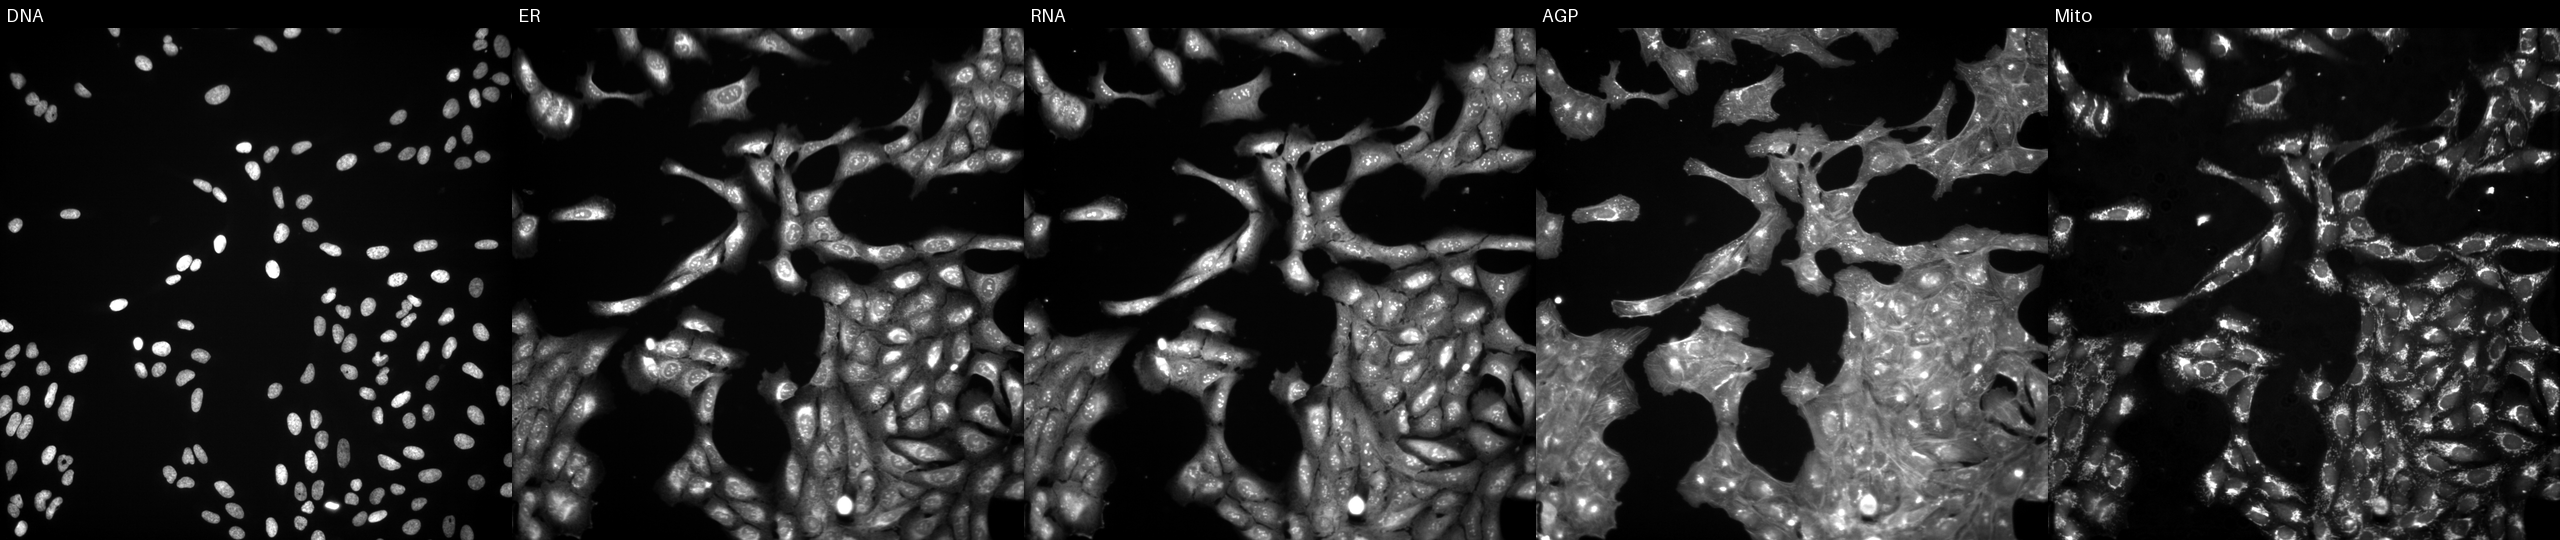
This image strip shows the five Cell Painting channels for a single field of U2OS cells treated with a small-molecule compound (InChIKey NUIKTBLZSPQGCP-UHFFFAOYSA-N) [SMILES: CCOc1ccc(-c2nc(-c3cccc4c3CCC4NCCO)no2)cc1OCC]. From left to right: DNA, ER, RNA, AGP, and Mito.